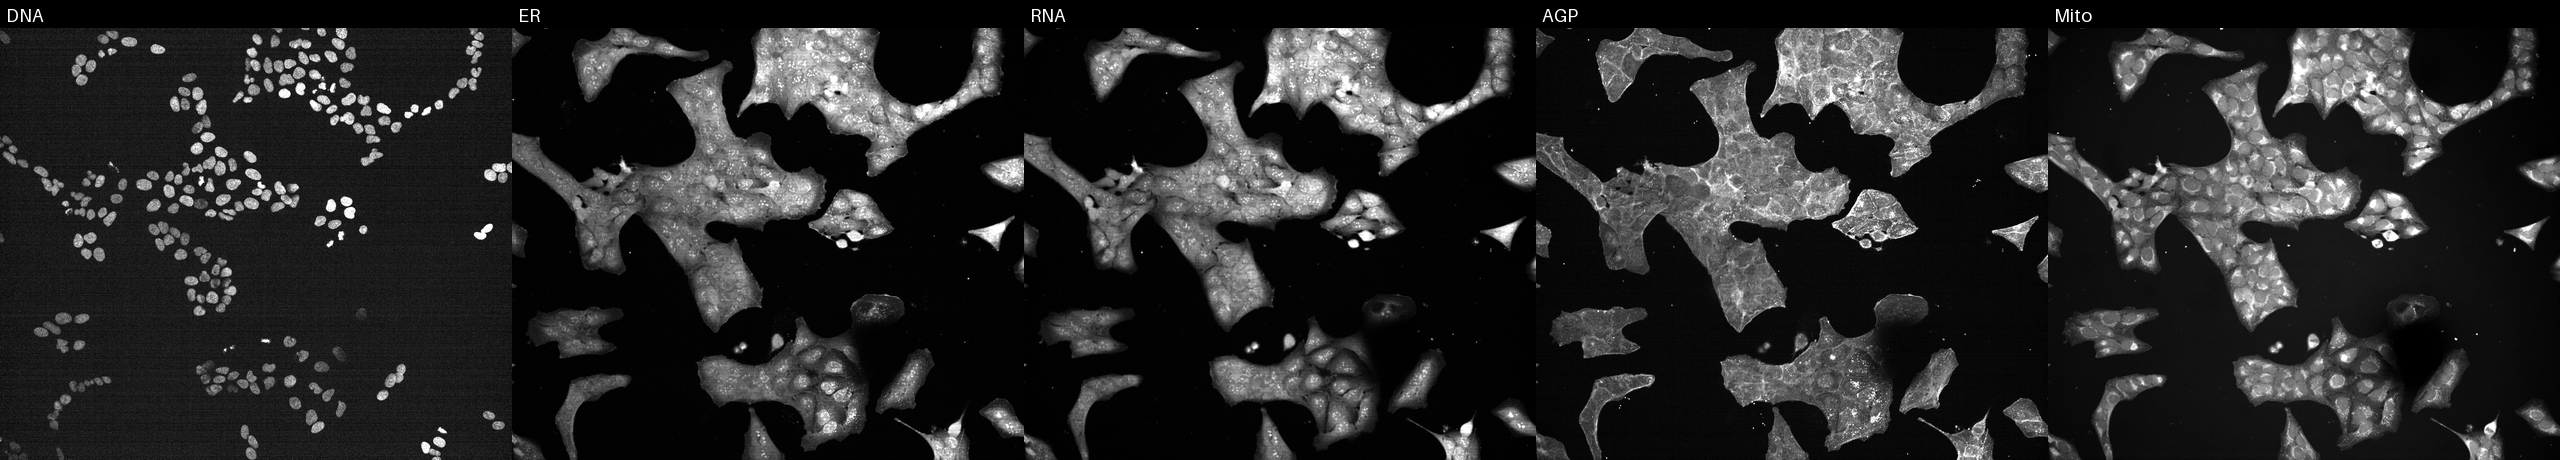
Channels (left→right): DNA (nuclei); ER (endoplasmic reticulum); RNA (nucleoli and cytoplasmic RNA); AGP (actin cytoskeleton, Golgi, and plasma membrane); Mito (mitochondria). U2OS osteosarcoma cells treated with a small-molecule compound (InChIKey RYMZZMVNJRMUDD-UHFFFAOYSA-N). Cell Painting assay, JUMP-CP dataset. Source 7, plate CP1-SC1-25, well N02.